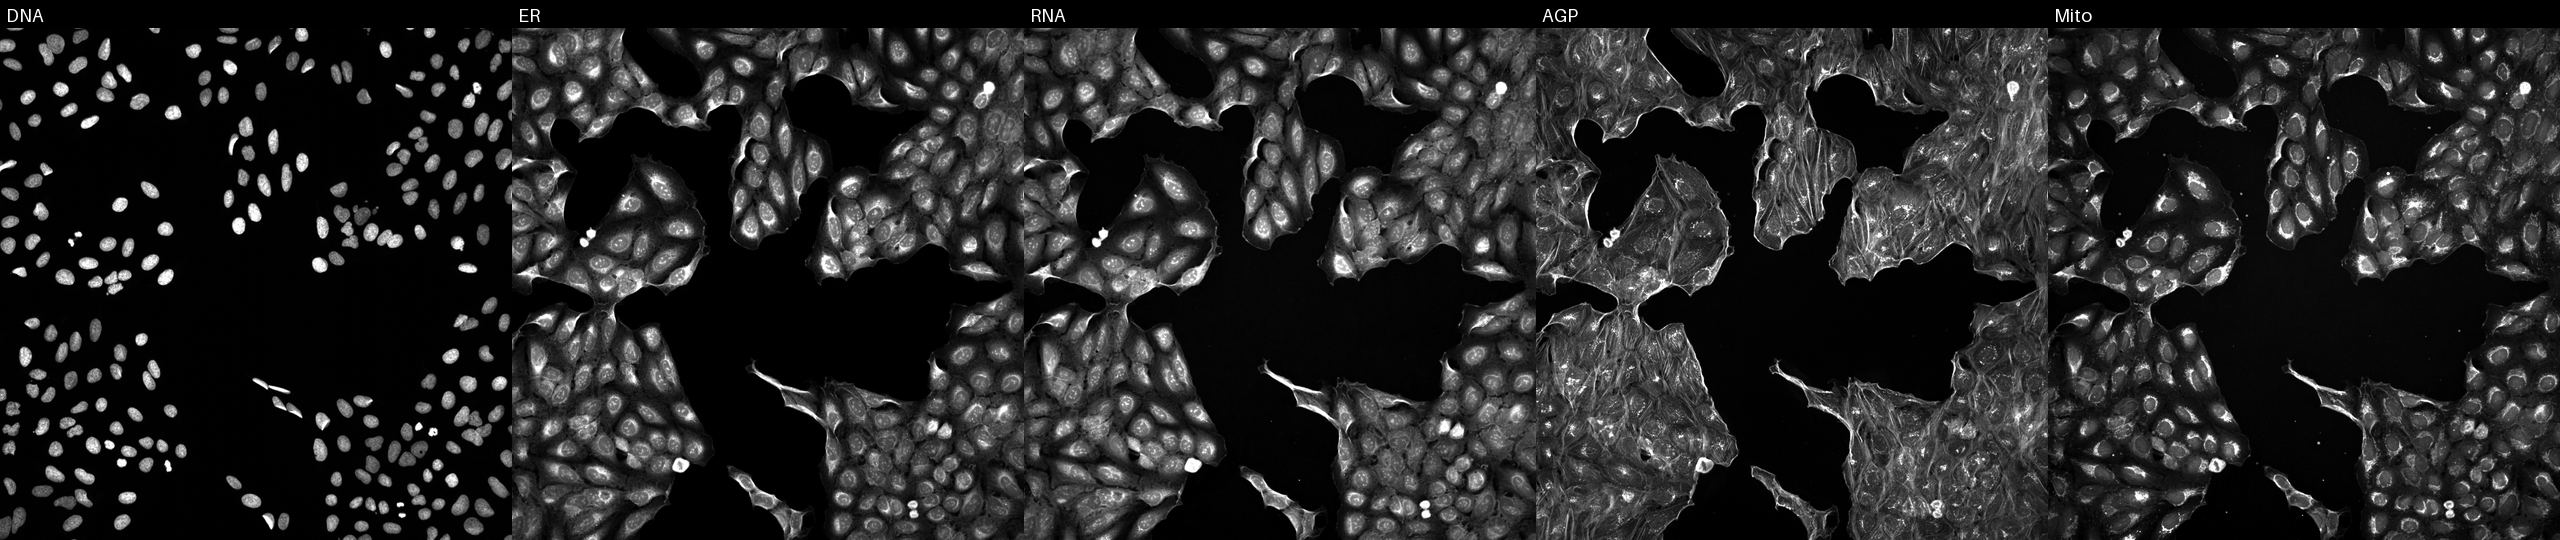
JUMP Cell Painting — TARGET2 plate. U2OS cells exposed to a small-molecule compound (InChIKey JPGQOUSTVILISH-UHFFFAOYSA-N) [SMILES: FC(F)OC(F)(F)C(F)Cl]. Panels show, left to right, Hoechst 33342, concanavalin A, SYTO 14, phalloidin and WGA, MitoTracker.